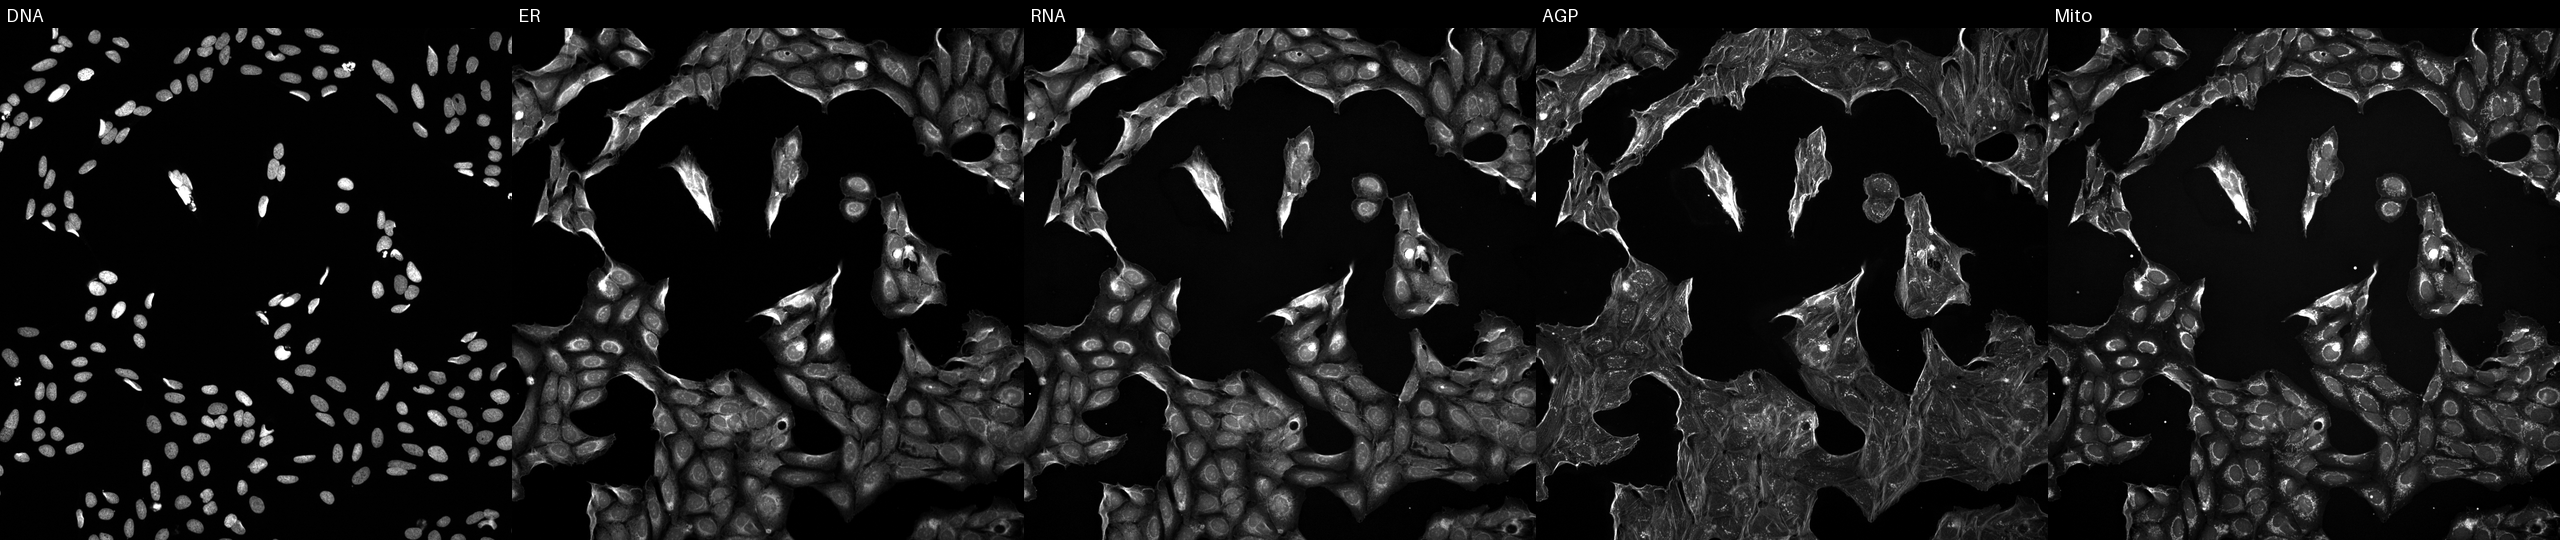
High-content fluorescence microscopy (Cell Painting). Cell line: U2OS. Perturbation: exposed to a small-molecule compound (InChIKey KXBDTLQSDKGAEB-UHFFFAOYSA-N) (JUMP id JCP2022_047545). Panels show, left to right, DNA (nuclei); ER (endoplasmic reticulum); RNA (nucleoli and cytoplasmic RNA); AGP (actin cytoskeleton, Golgi, and plasma membrane); Mito (mitochondria).